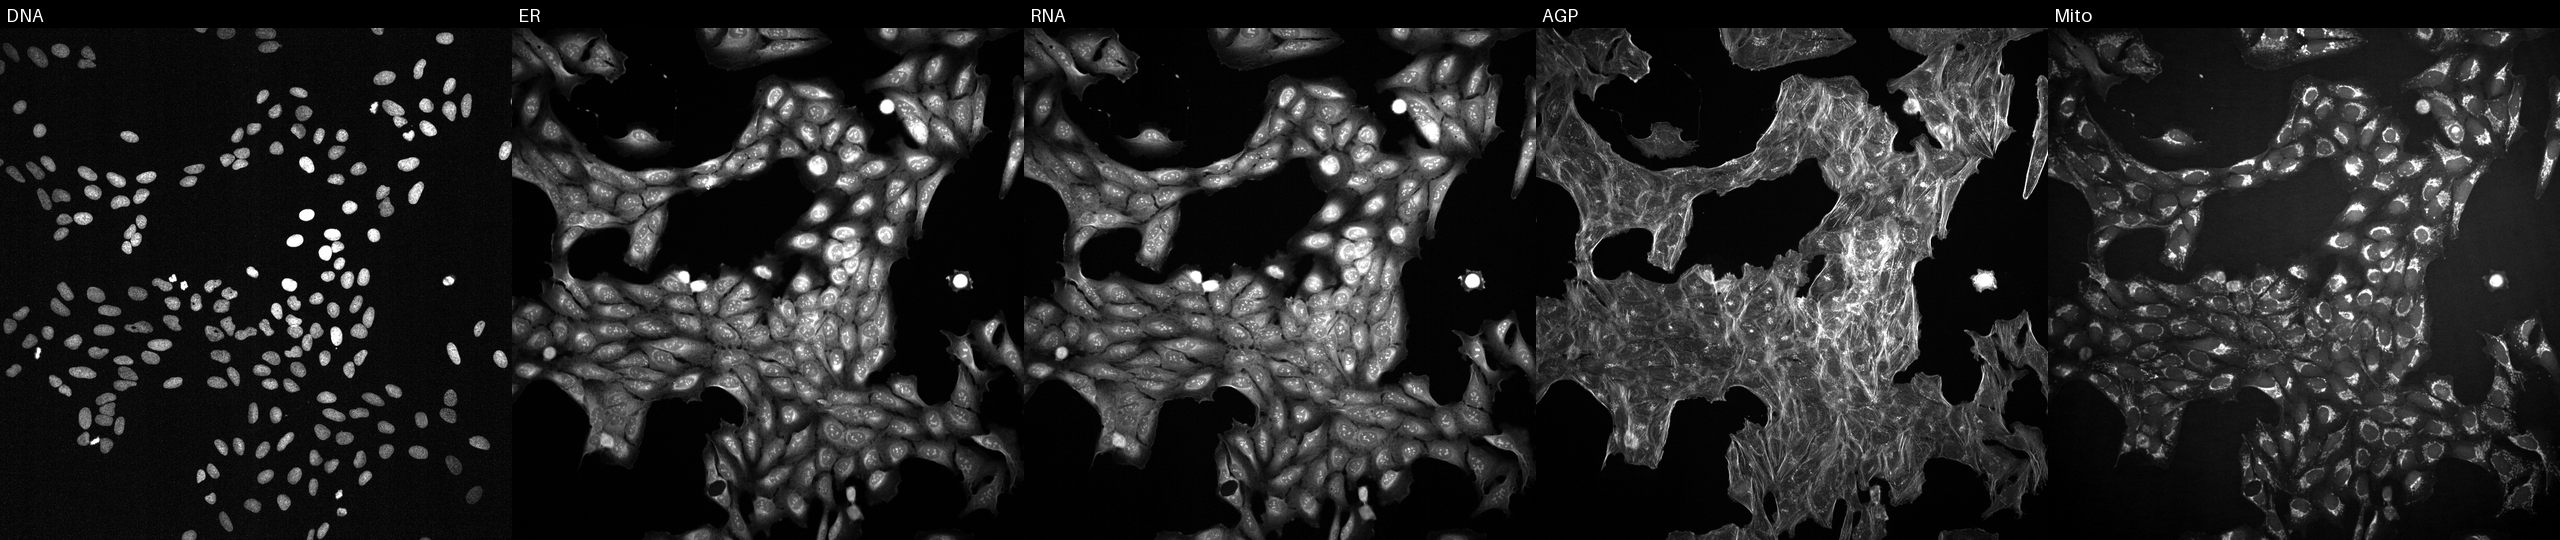
High-content fluorescence microscopy (Cell Painting). Cell line: U2OS. Perturbation: exposed to a small-molecule compound (JUMP id JCP2022_058288). Panels show, left to right, DNA, ER, RNA, AGP, and Mito. Source 2, plate 1053599503, well K09.